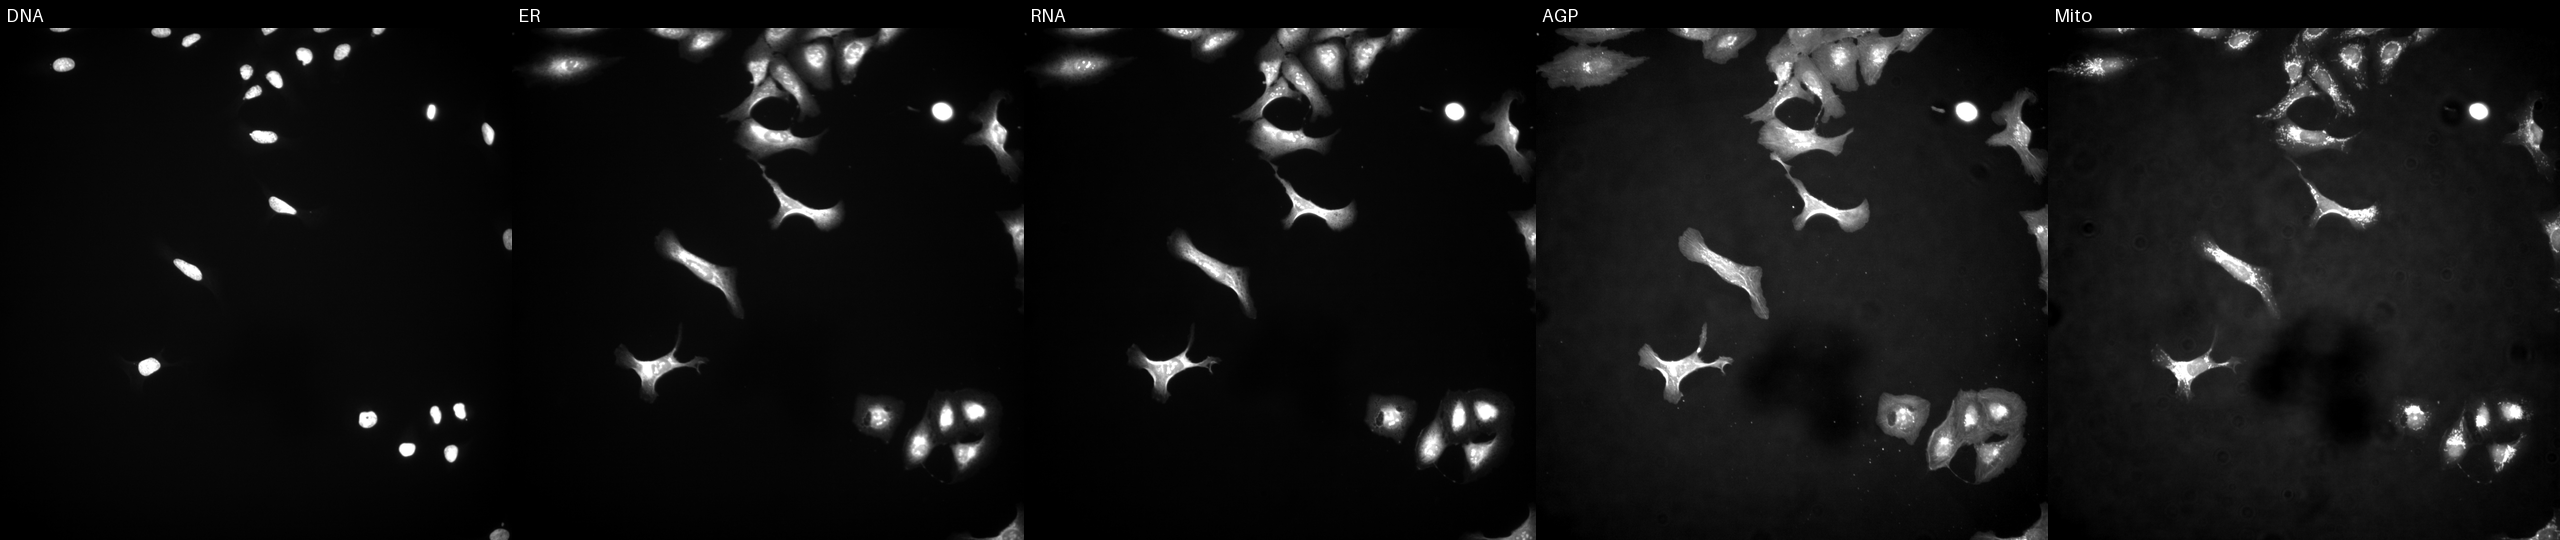
From left to right: DNA, ER, RNA, AGP, and Mito. U2OS osteosarcoma cells with PSMF1 overexpressed (ORF) (JUMP id JCP2022_910610). Cell Painting assay, JUMP-CP dataset. Source 4, plate BR00124790, well G14.